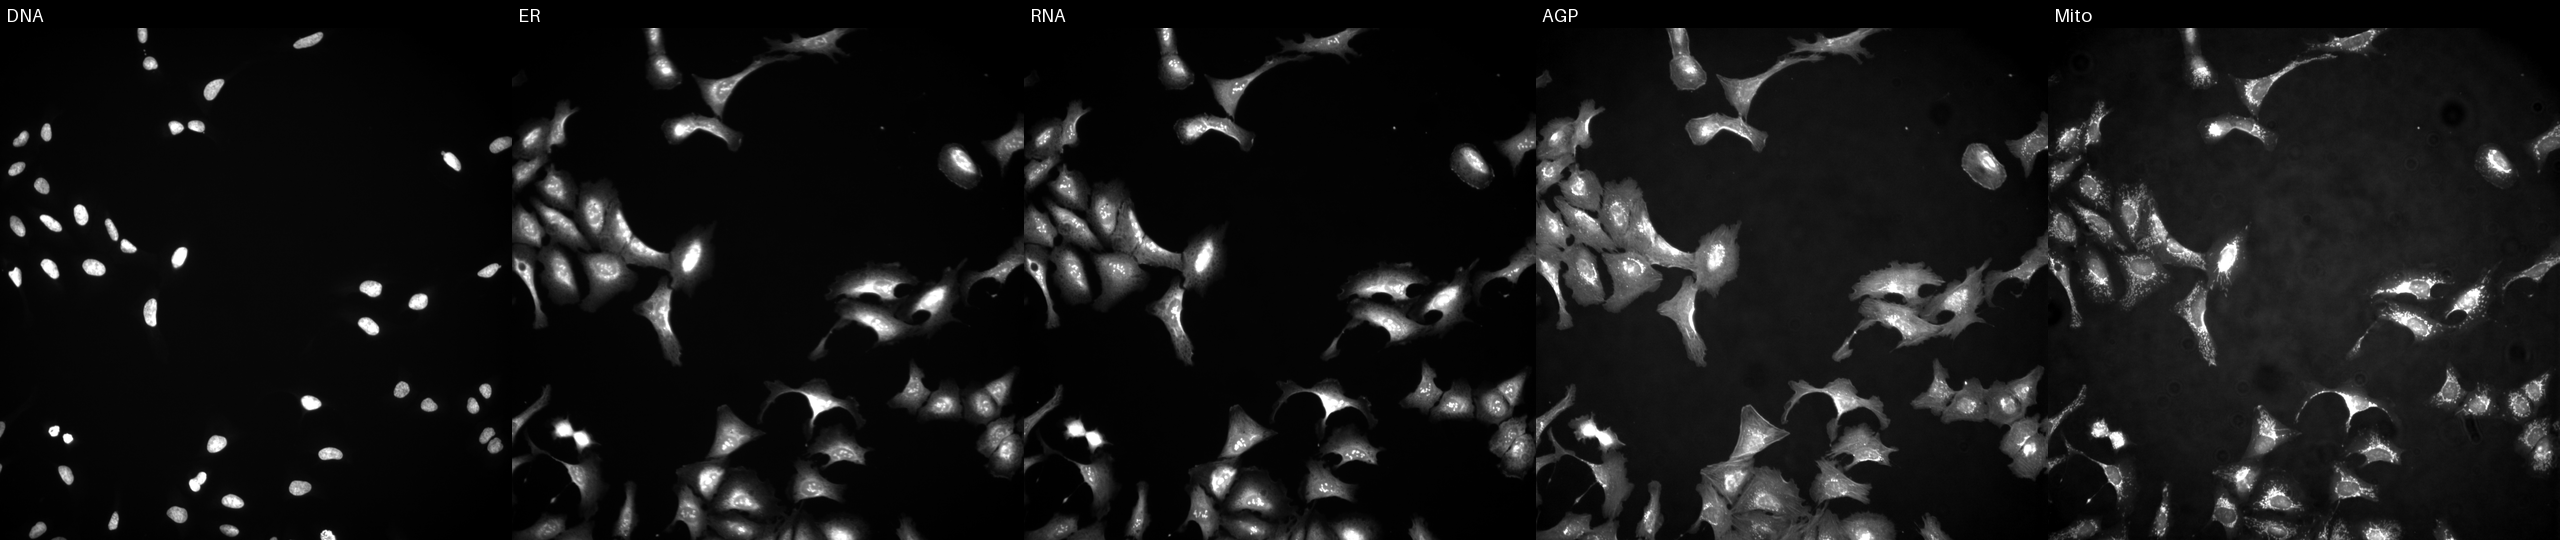
Five-channel Cell Painting image of U2OS cells with PSMD6 overexpressed (ORF). From left to right: DNA (nuclei); ER (endoplasmic reticulum); RNA (nucleoli and cytoplasmic RNA); AGP (actin cytoskeleton, Golgi, and plasma membrane); Mito (mitochondria).